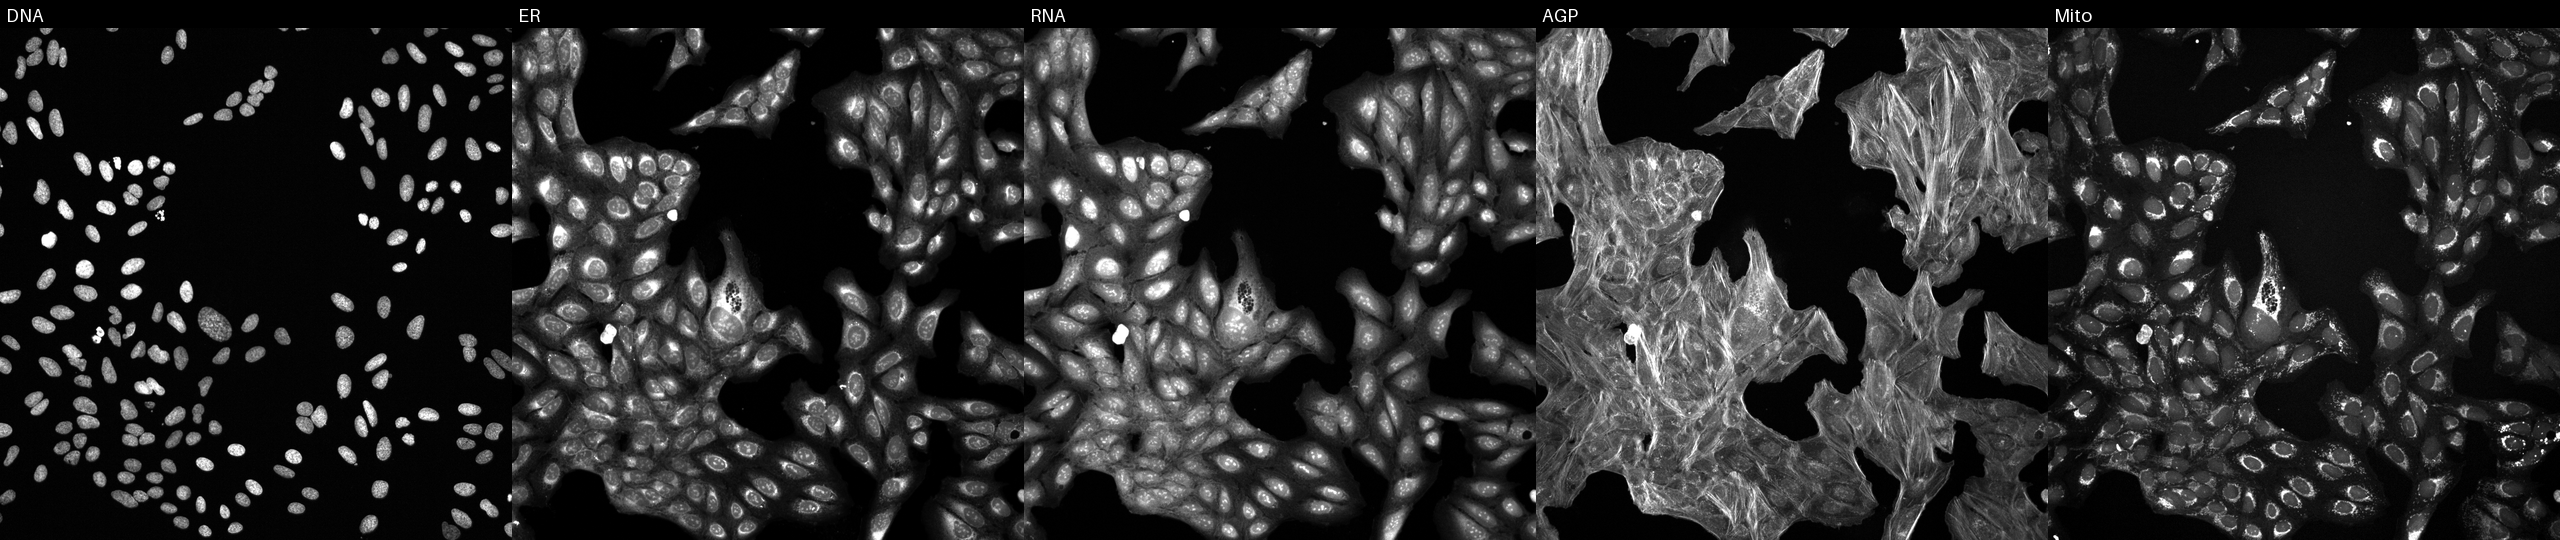
Five-channel Cell Painting image of U2OS cells exposed to a small-molecule compound [SMILES: ON=Cc1ccc(-c2ccc(O)c(F)c2)c(Cl)c1O]. Channels (left→right): Hoechst 33342, concanavalin A, SYTO 14, phalloidin and WGA, MitoTracker. Source 6, plate 110000293081, well K19.